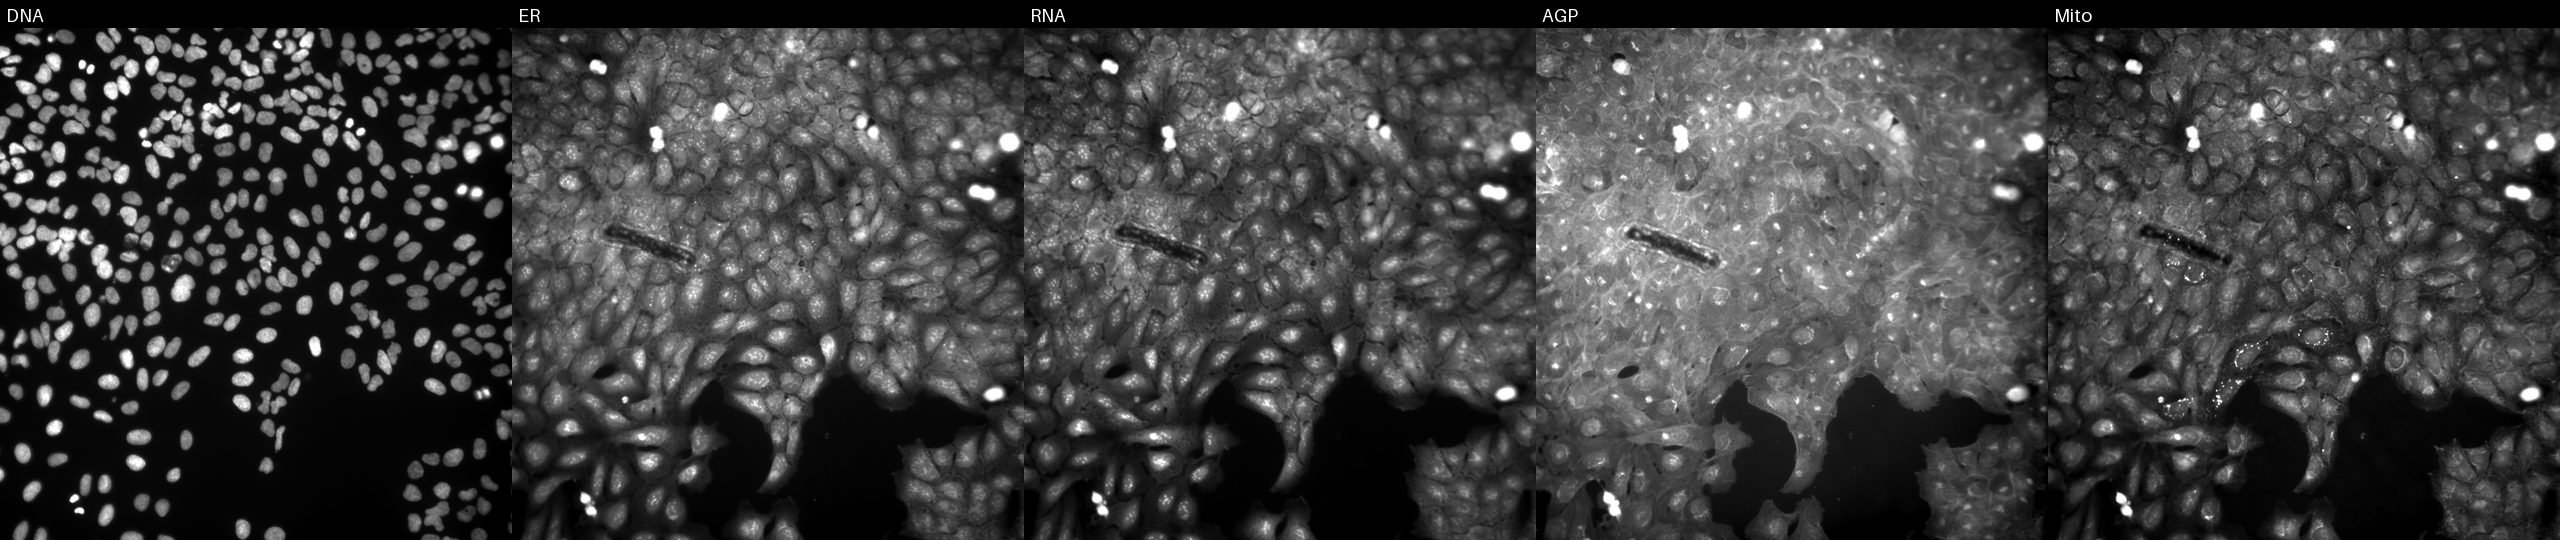
From left to right: DNA, ER, RNA, AGP, and Mito. U2OS osteosarcoma cells treated with quinidine (positive-control compound). Cell Painting assay, JUMP-CP dataset.